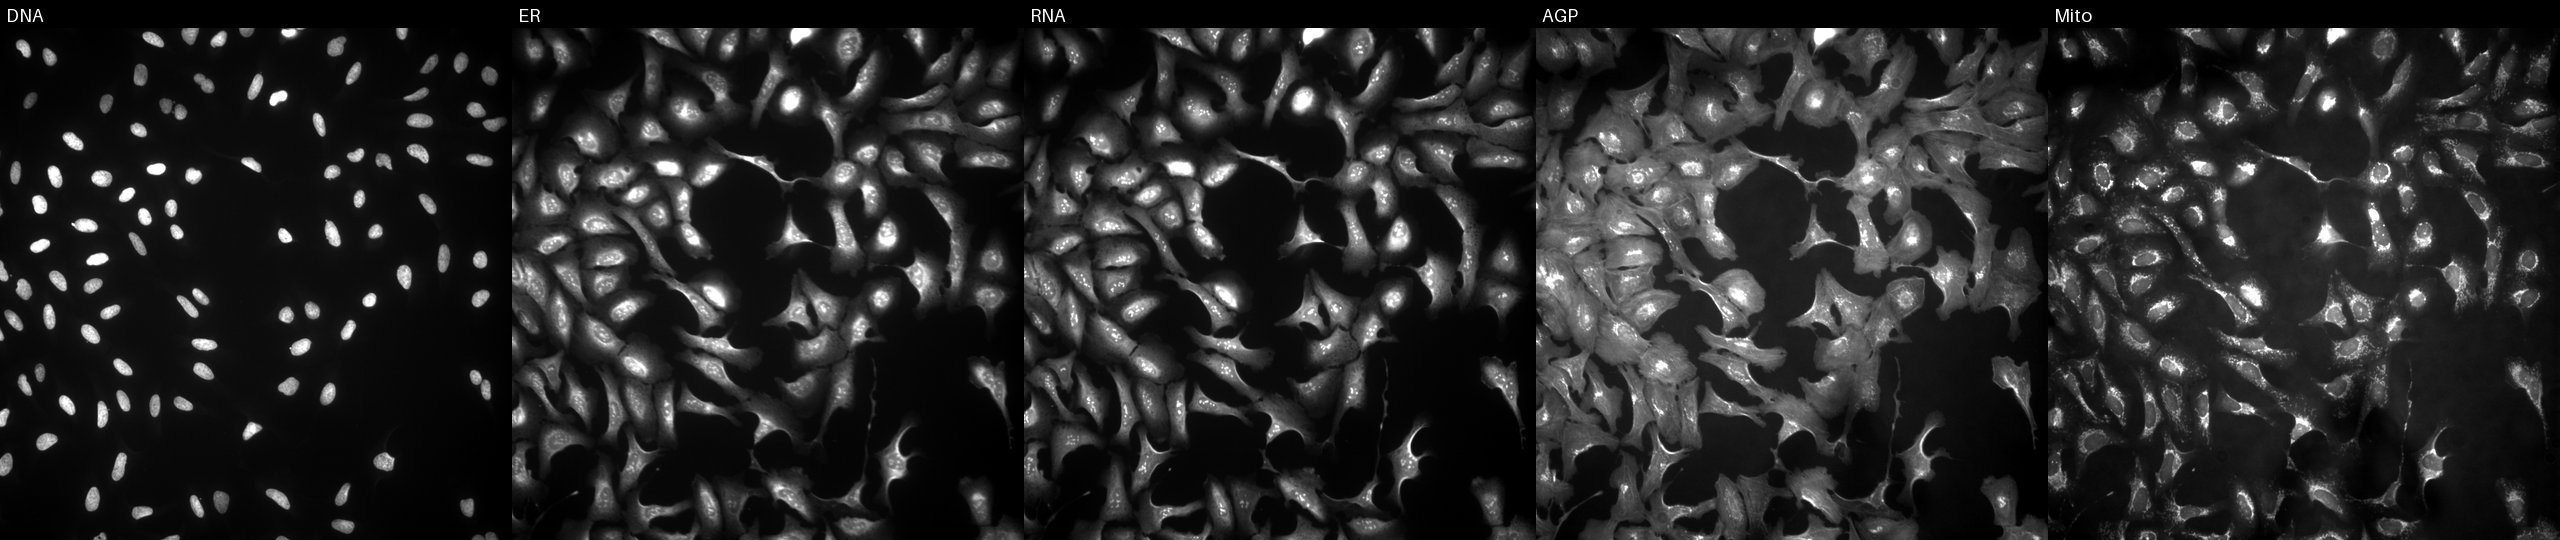
JUMP Cell Painting — ORF plate. U2OS cells with DUS3L overexpressed (ORF) (JUMP id JCP2022_914901). The five panels, left to right, show Hoechst 33342, concanavalin A, SYTO 14, phalloidin and WGA, MitoTracker. Source 4, plate BR00123506, well L16.